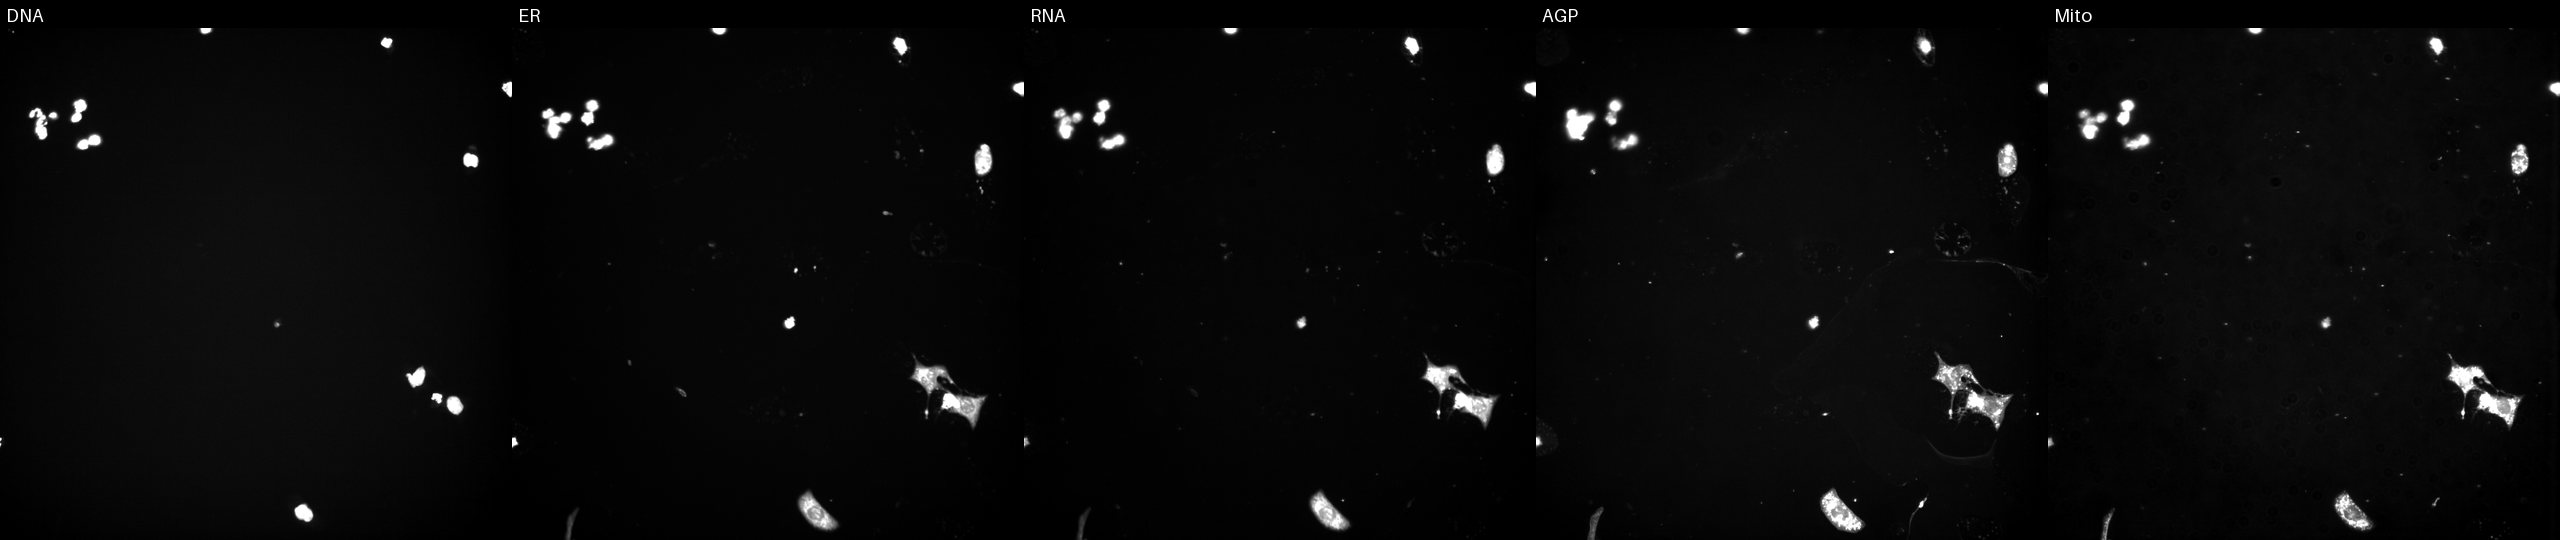
JUMP Cell Painting — TARGET2 plate. U2OS cells exposed to a small-molecule compound (InChIKey MJSHVHLADKXCML-UHFFFAOYSA-N). Channels (left→right): DNA, ER, RNA, AGP, and Mito. Source 3, plate JCPQC052, well C11.